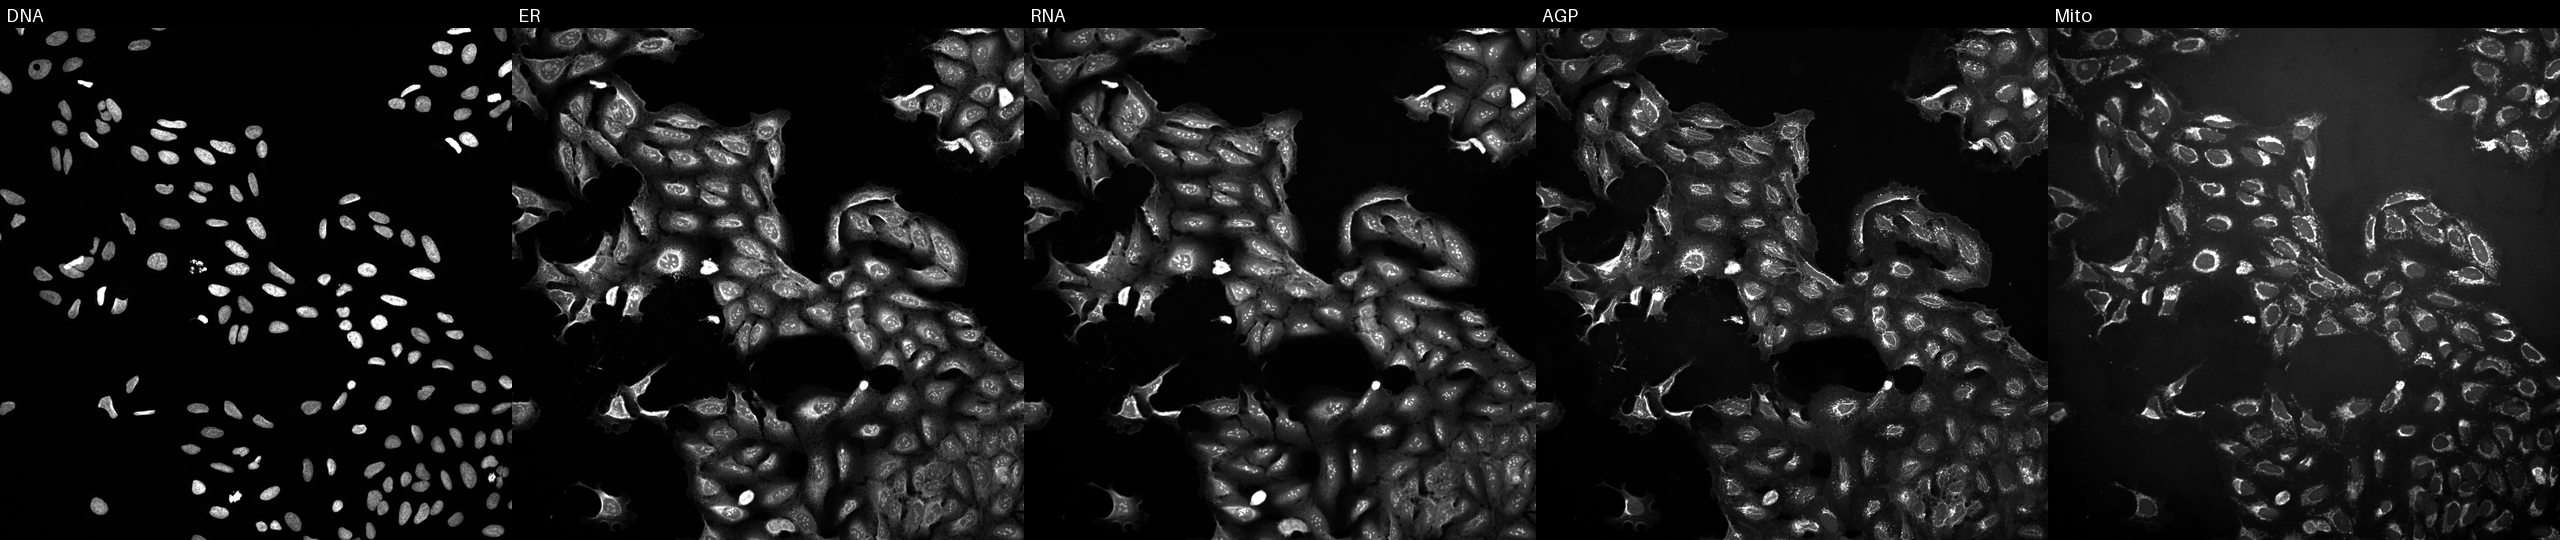
JUMP Cell Painting — TARGET2 plate. U2OS cells exposed to a small-molecule compound (JUMP id JCP2022_015955). Panels show, left to right, DNA, ER, RNA, AGP, and Mito.